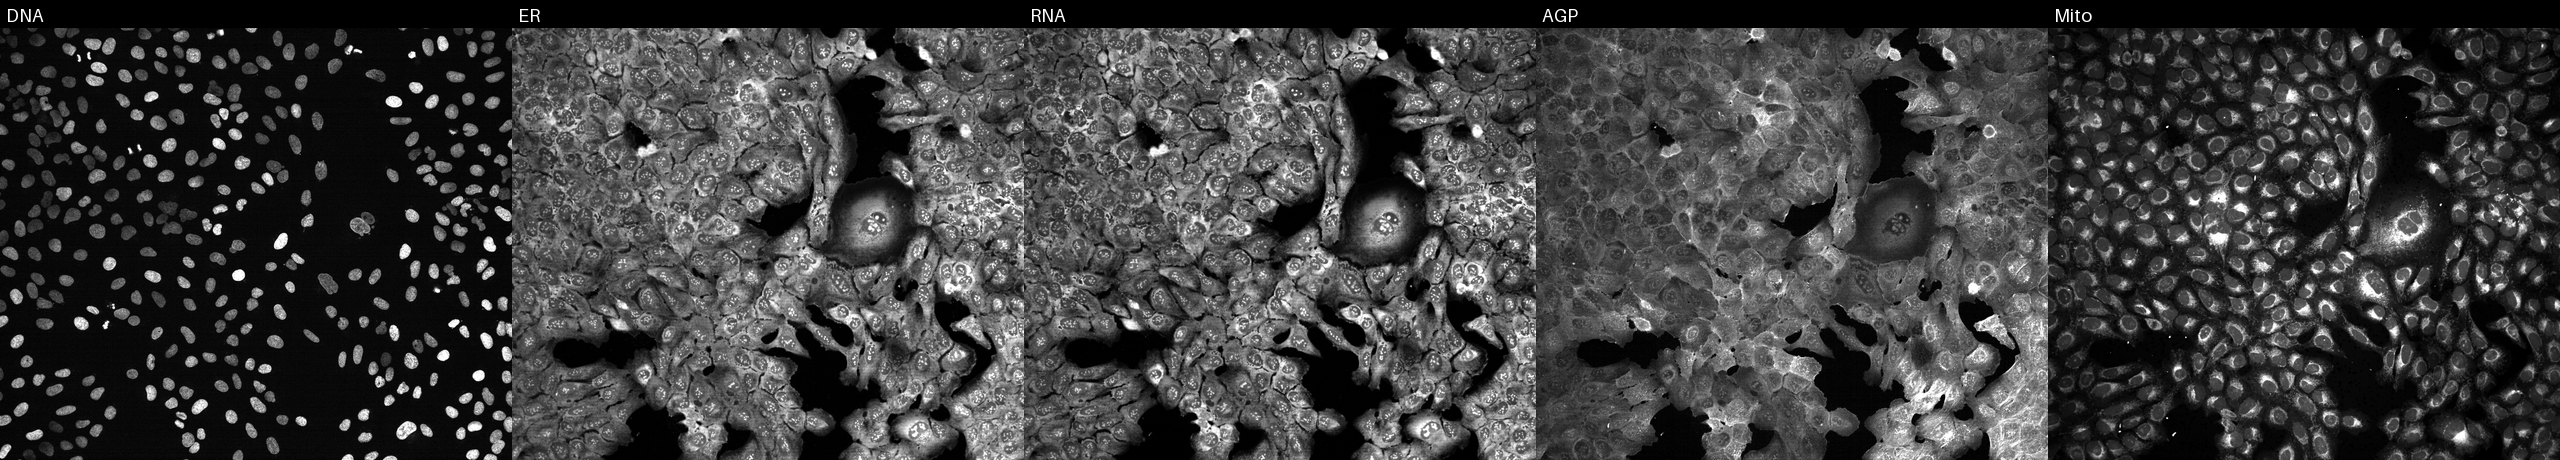
JUMP Cell Painting — CRISPR plate. U2OS cells with LIG4 knocked out by CRISPR (JUMP id JCP2022_803839). Channels (left→right): DNA, ER, RNA, AGP, and Mito.